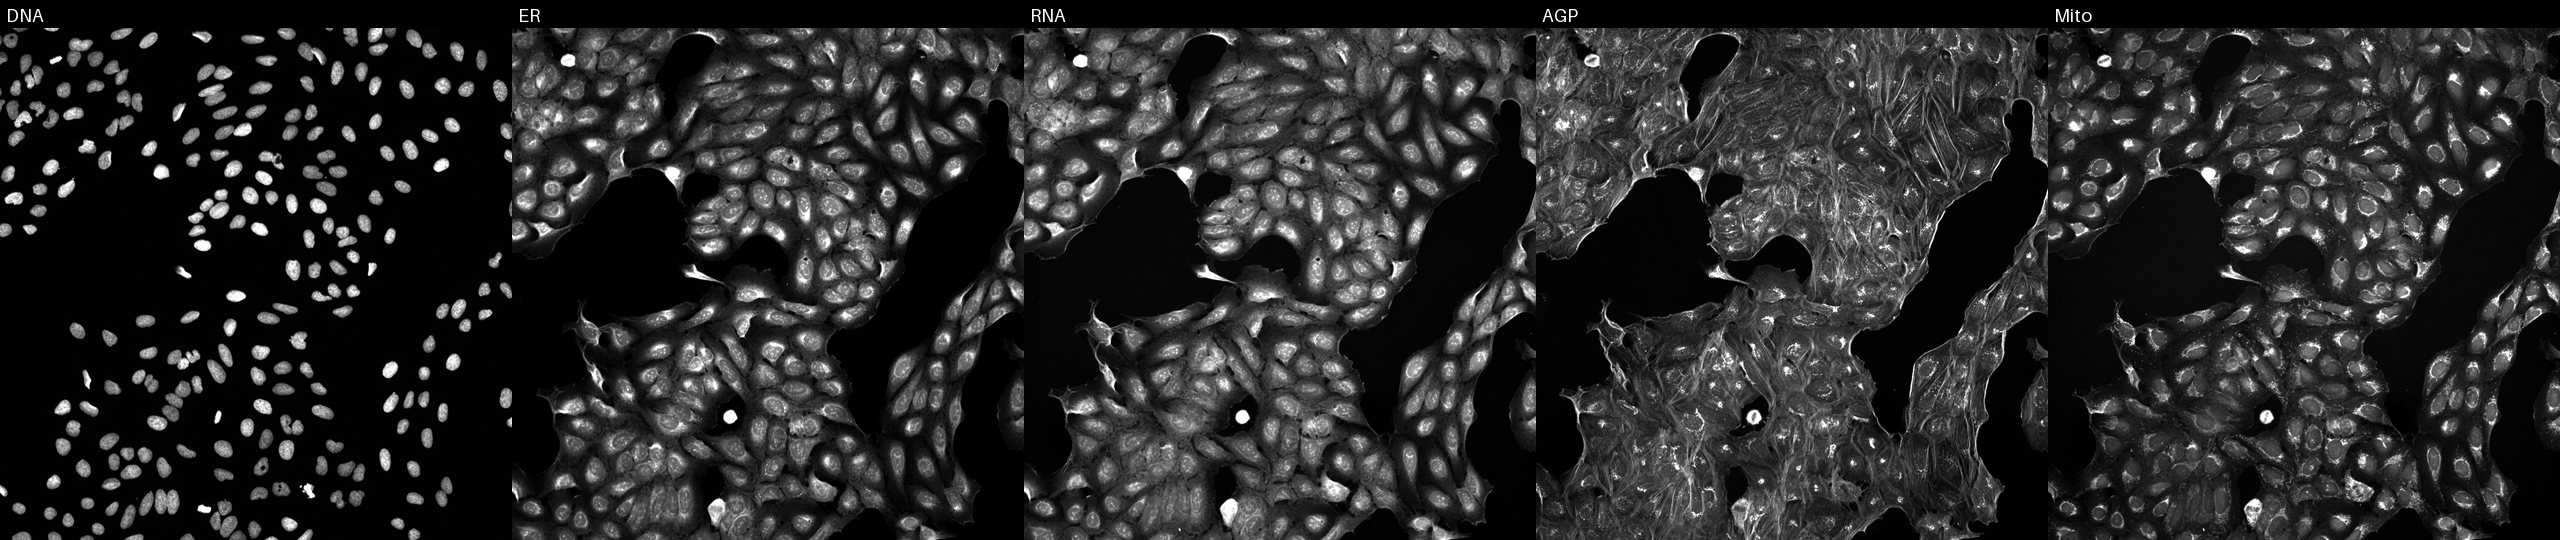
Five-channel Cell Painting image of U2OS cells treated with DMSO vehicle only (negative control) (JUMP id JCP2022_033924). Channels (left→right): Hoechst 33342, concanavalin A, SYTO 14, phalloidin and WGA, MitoTracker.